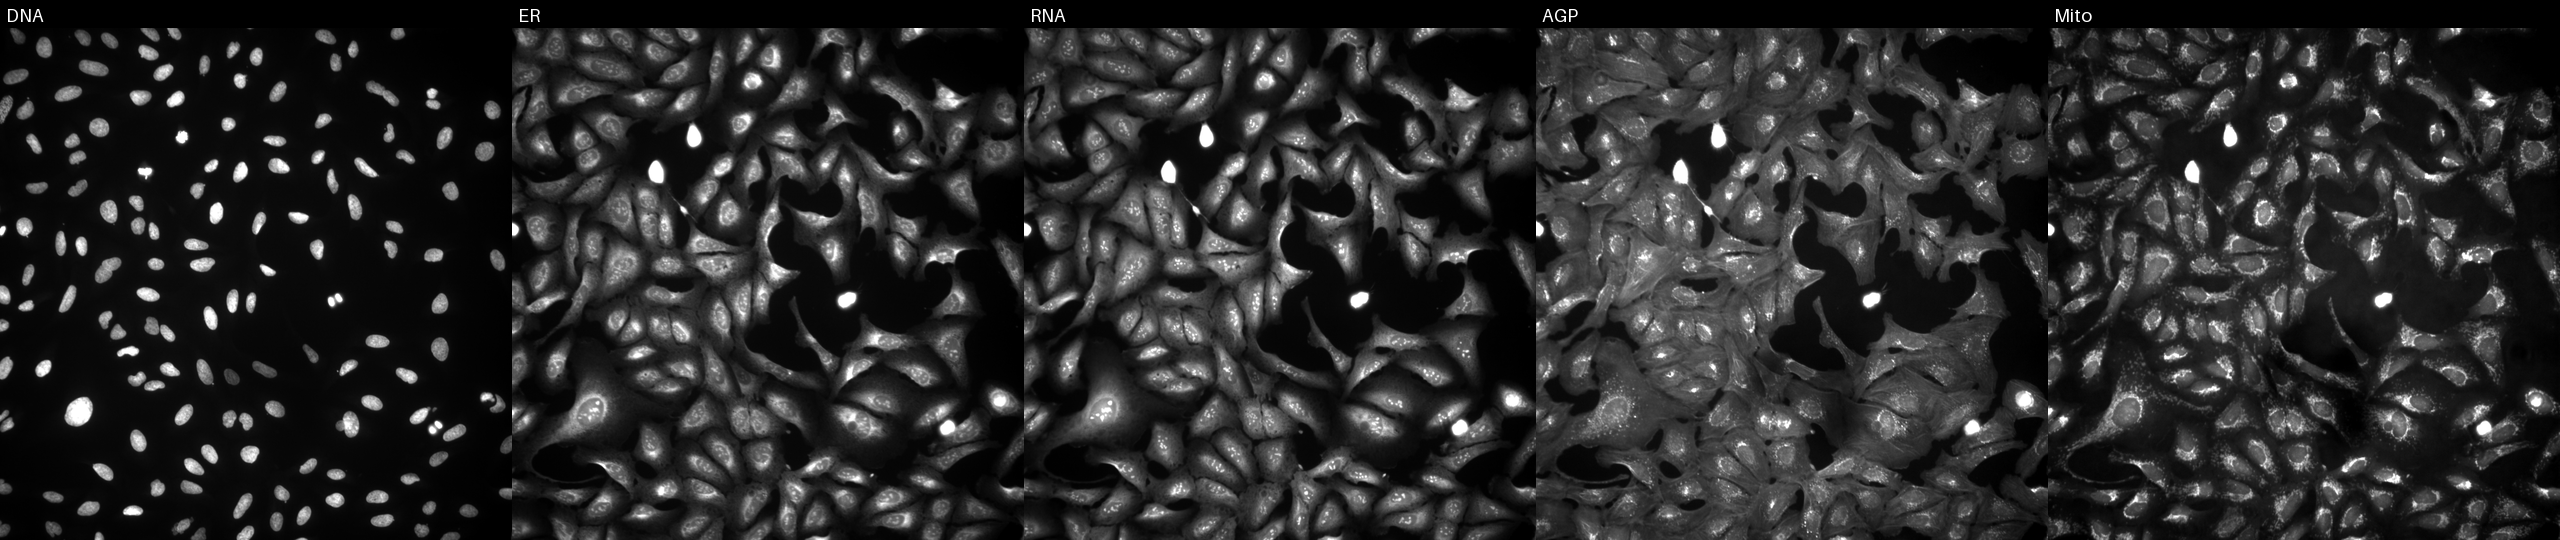
Channels (left→right): Hoechst 33342, concanavalin A, SYTO 14, phalloidin and WGA, MitoTracker. U2OS osteosarcoma cells with SELE overexpressed (ORF) (JUMP id JCP2022_901416). Cell Painting assay, JUMP-CP dataset.